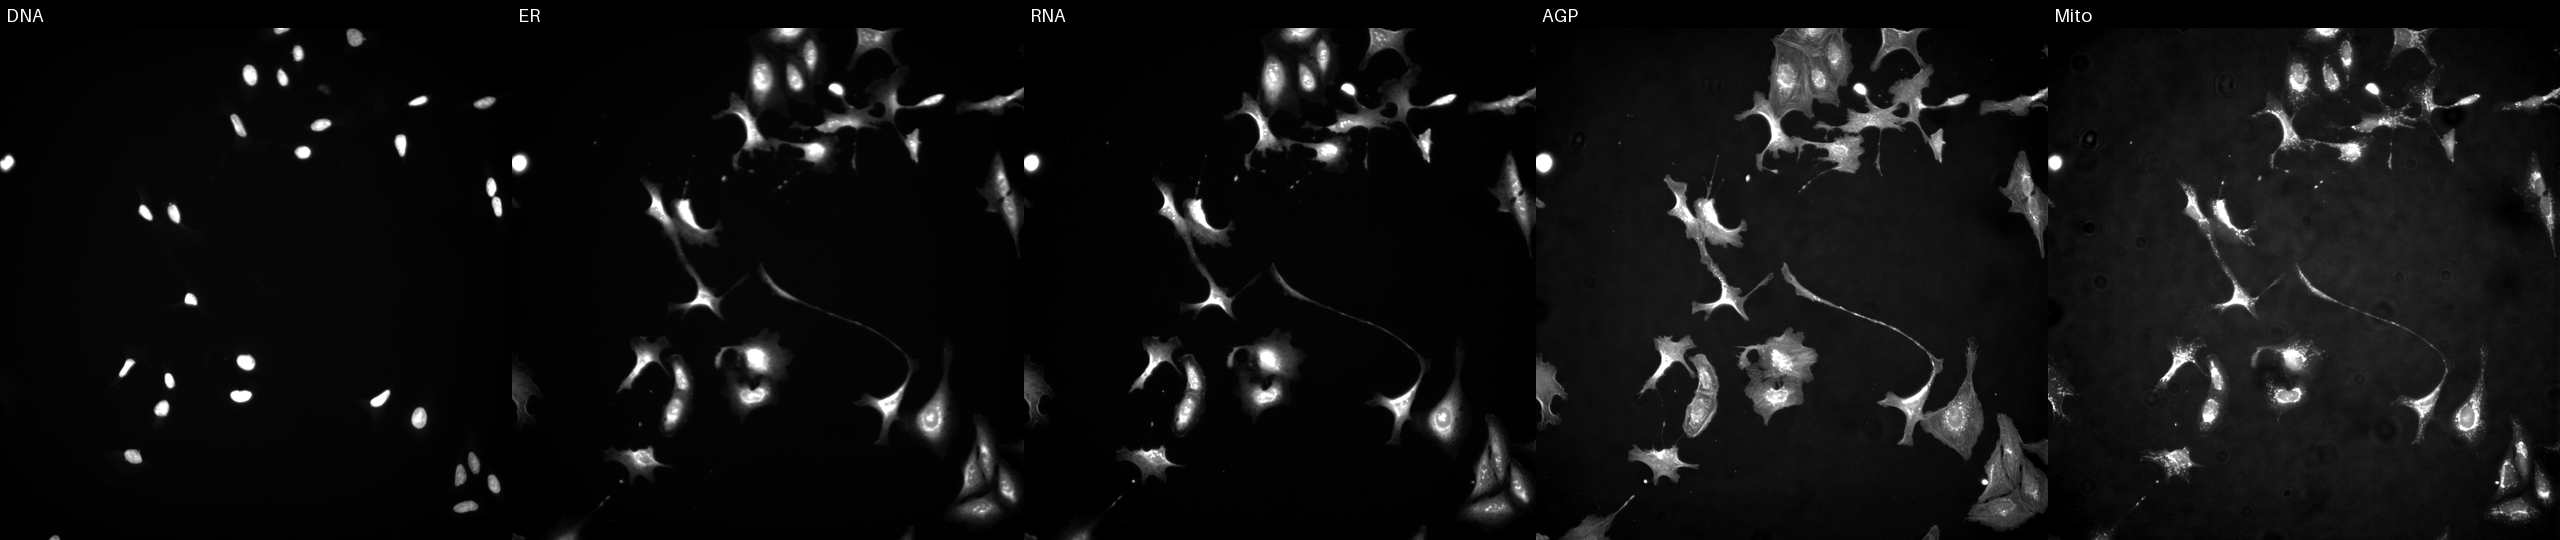
This image strip shows the five Cell Painting channels for a single field of U2OS cells with PTPN2 overexpressed (ORF). Channels (left→right): DNA, ER, RNA, AGP, and Mito.